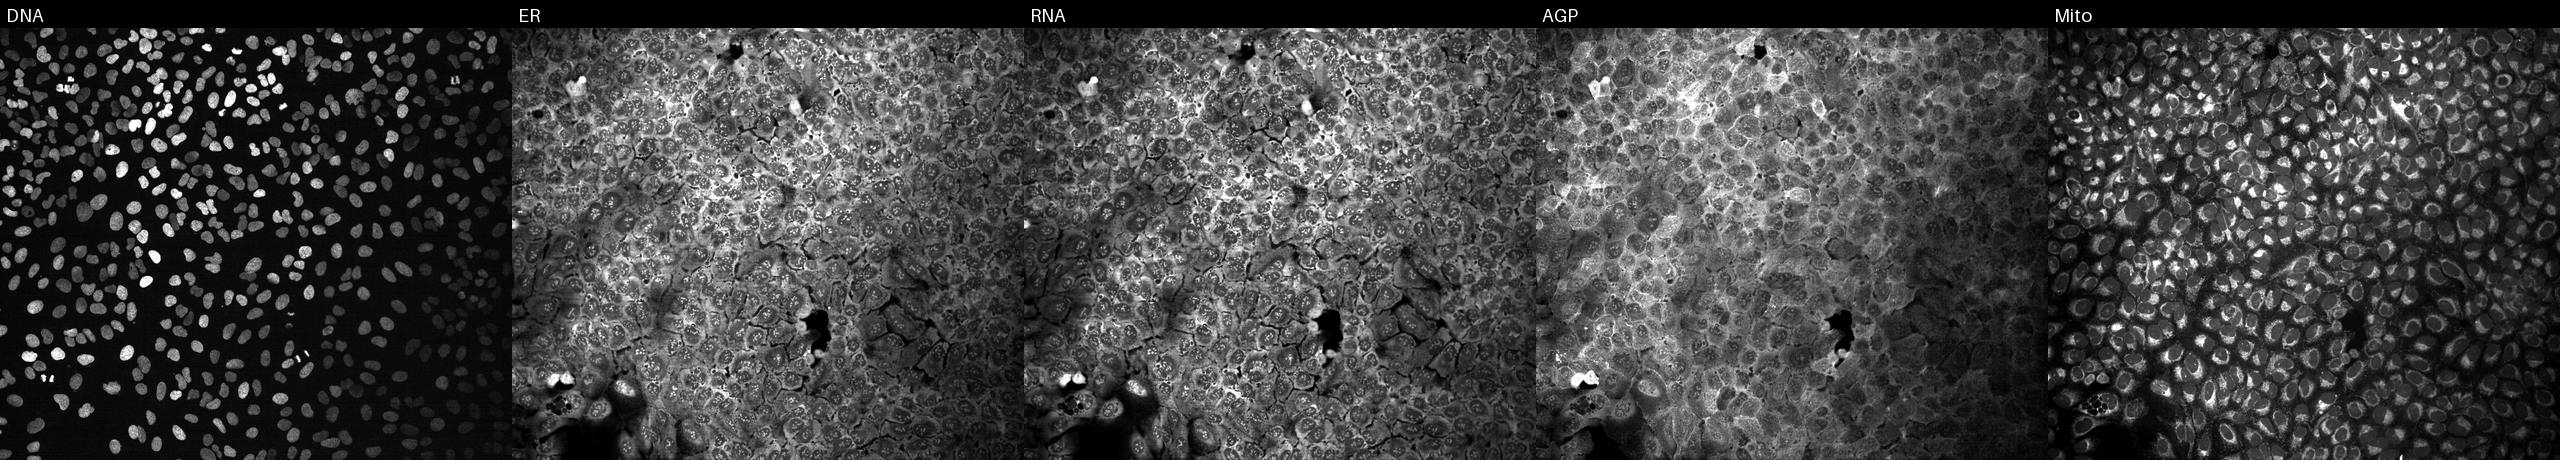
U2OS cells, Cell Painting assay, with a non-targeting CRISPR guide (negative control). Panels show, left to right, DNA, ER, RNA, AGP, and Mito. Each panel is percentile-stretched 16-bit fluorescence.